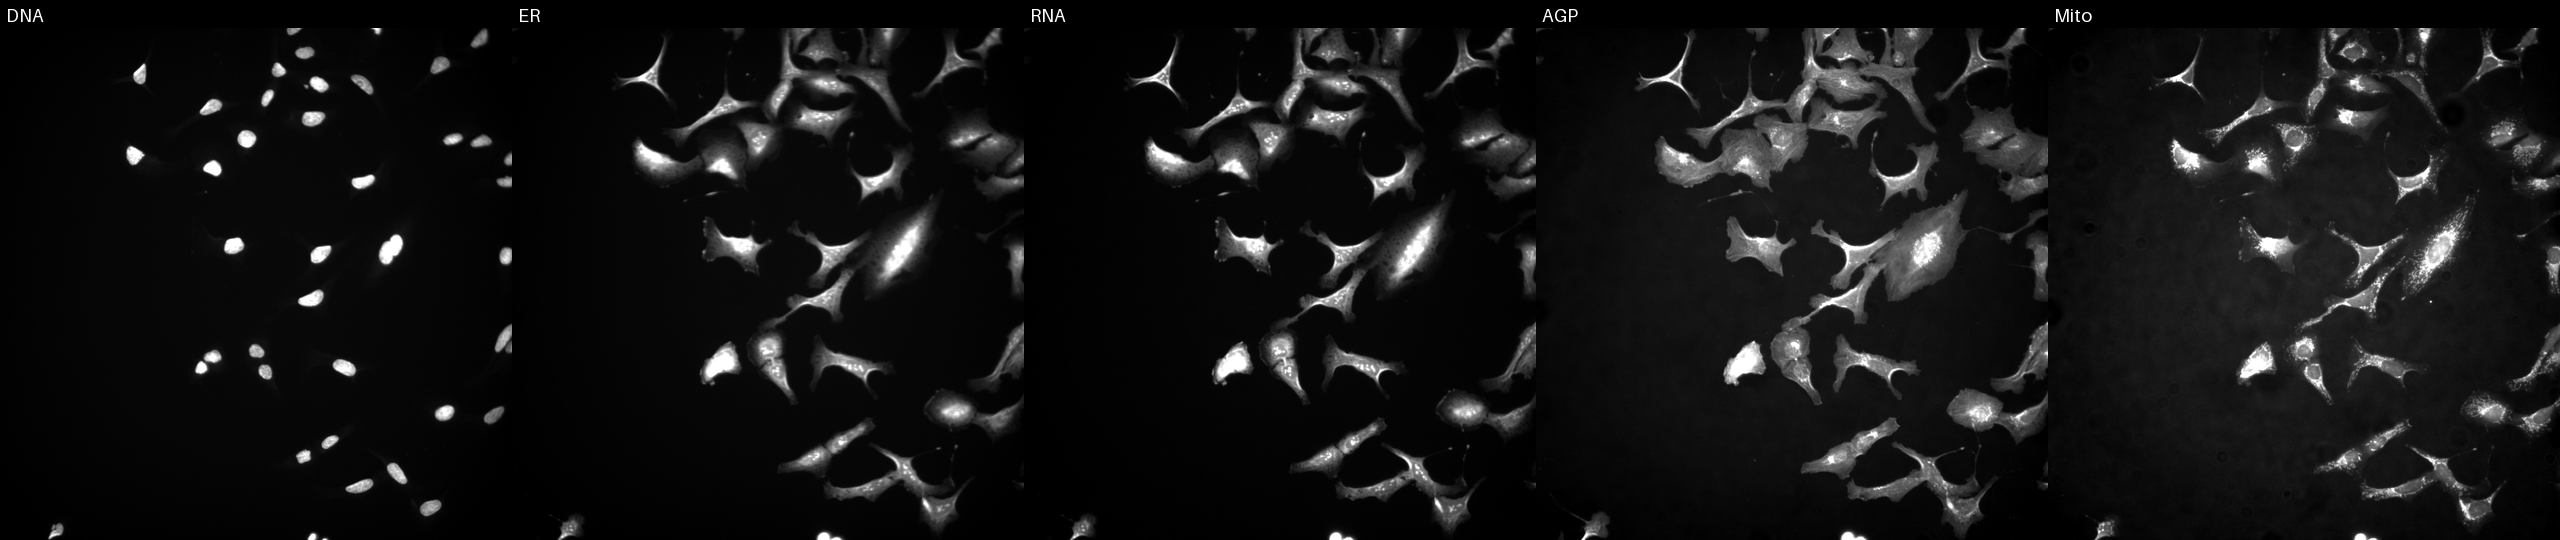
Panels show, left to right, DNA (nuclei); ER (endoplasmic reticulum); RNA (nucleoli and cytoplasmic RNA); AGP (actin cytoskeleton, Golgi, and plasma membrane); Mito (mitochondria). U2OS osteosarcoma cells with PHF19 overexpressed (ORF). Cell Painting assay, JUMP-CP dataset. Source 4, plate BR00117035, well J18.